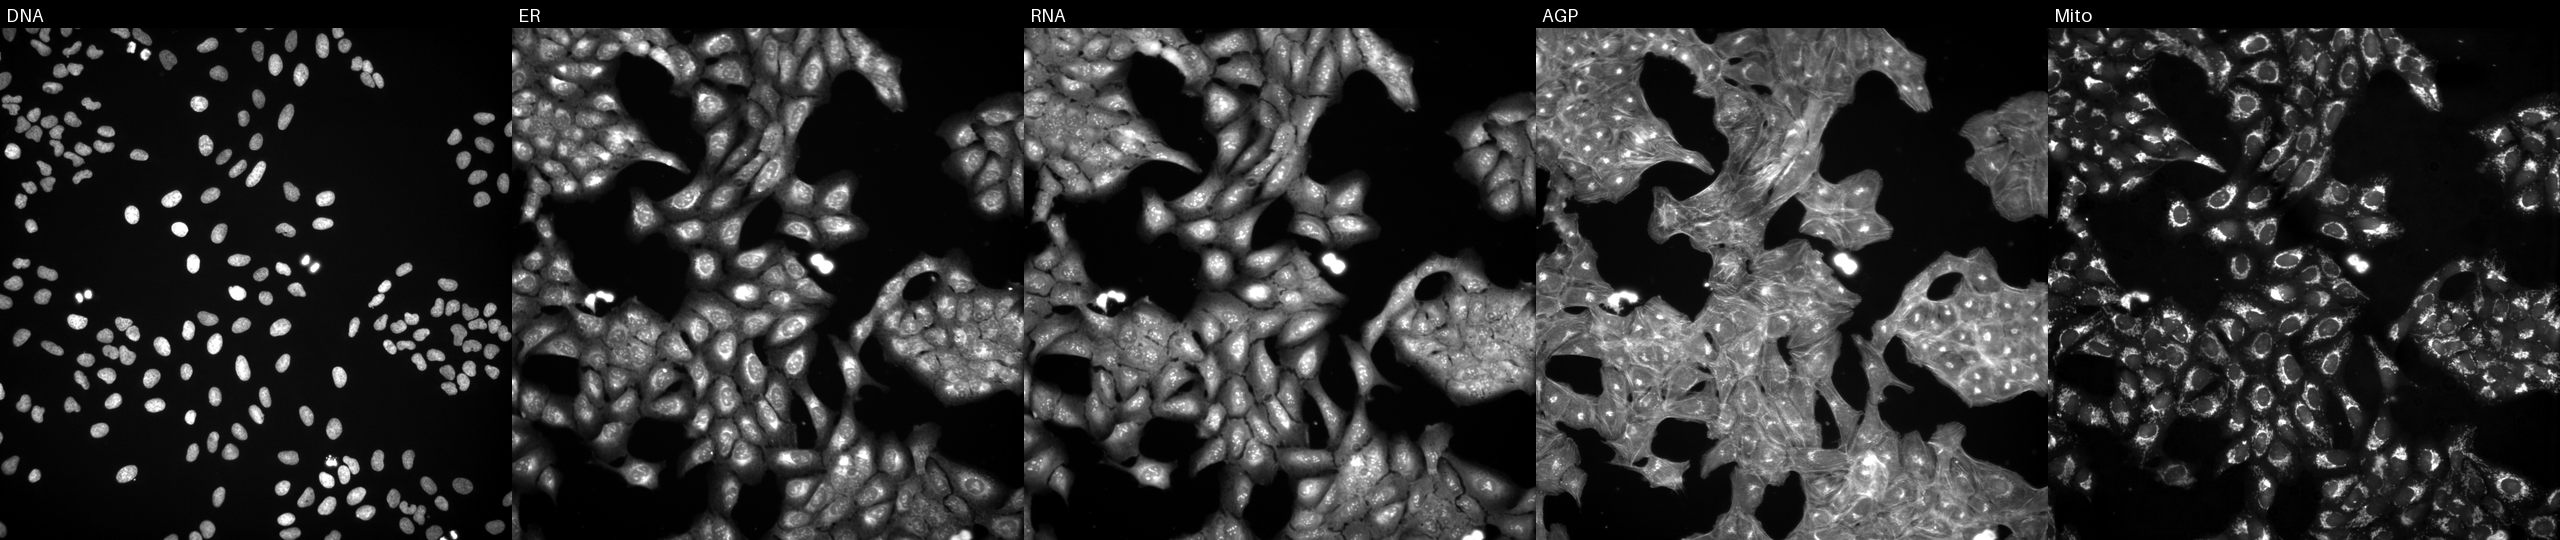
U2OS cells, Cell Painting assay, perturbed with a small-molecule compound (InChIKey LPGBXHWIQNZEJB-UHFFFAOYSA-N). Panels show, left to right, DNA (nuclei); ER (endoplasmic reticulum); RNA (nucleoli and cytoplasmic RNA); AGP (actin cytoskeleton, Golgi, and plasma membrane); Mito (mitochondria). Each panel is percentile-stretched 16-bit fluorescence.